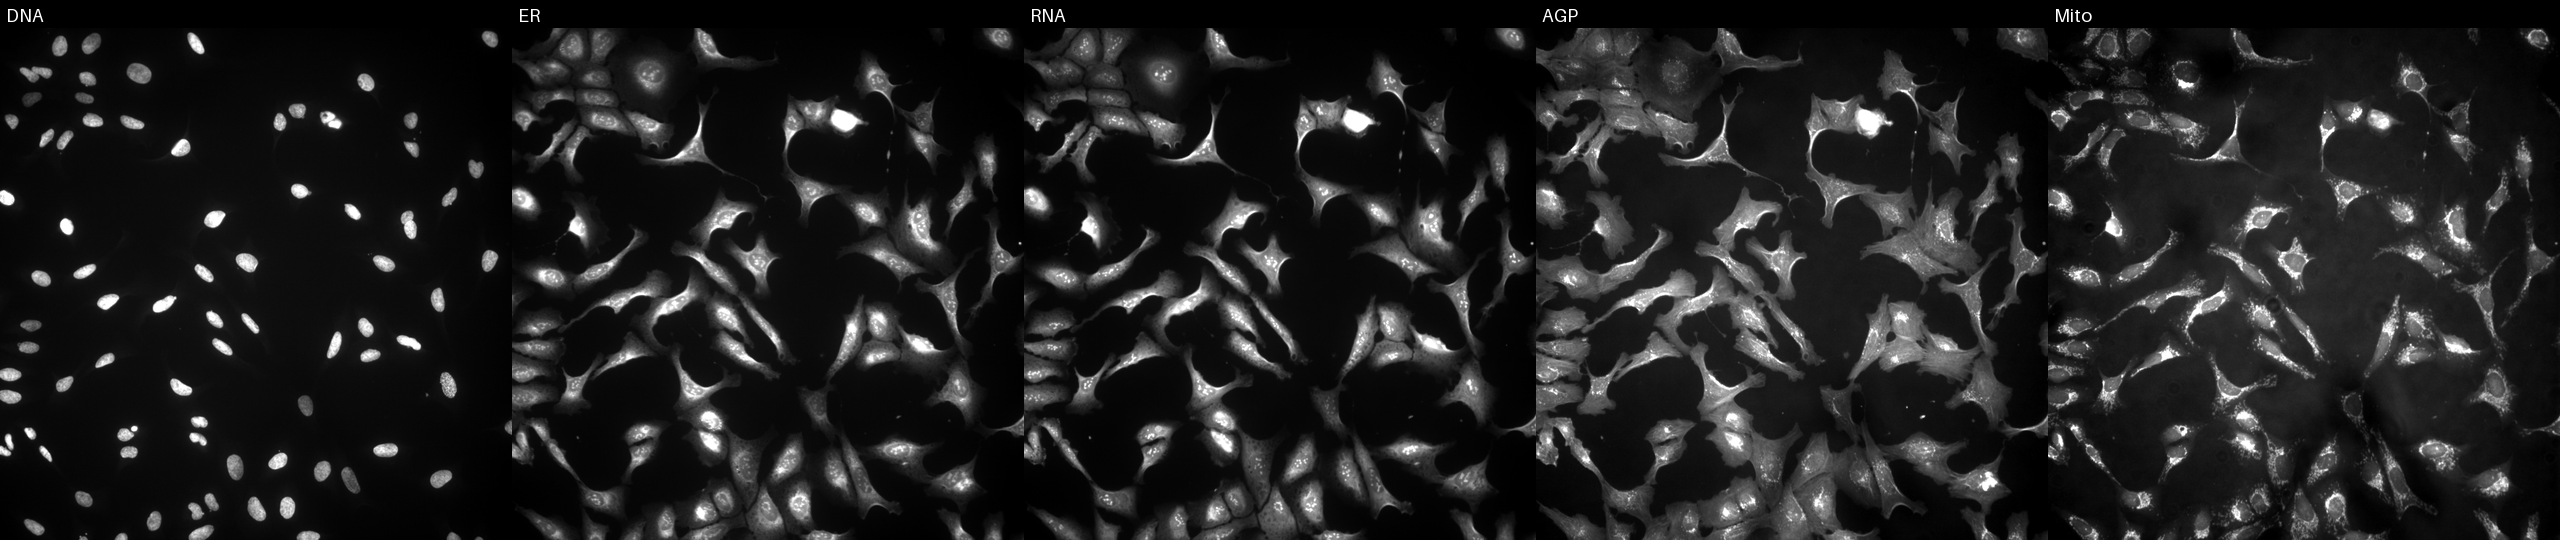
This image strip shows the five Cell Painting channels for a single field of U2OS cells overexpressing FDFT1 via ORF transduction (JUMP id JCP2022_914415). Panels show, left to right, DNA (nuclei); ER (endoplasmic reticulum); RNA (nucleoli and cytoplasmic RNA); AGP (actin cytoskeleton, Golgi, and plasma membrane); Mito (mitochondria).